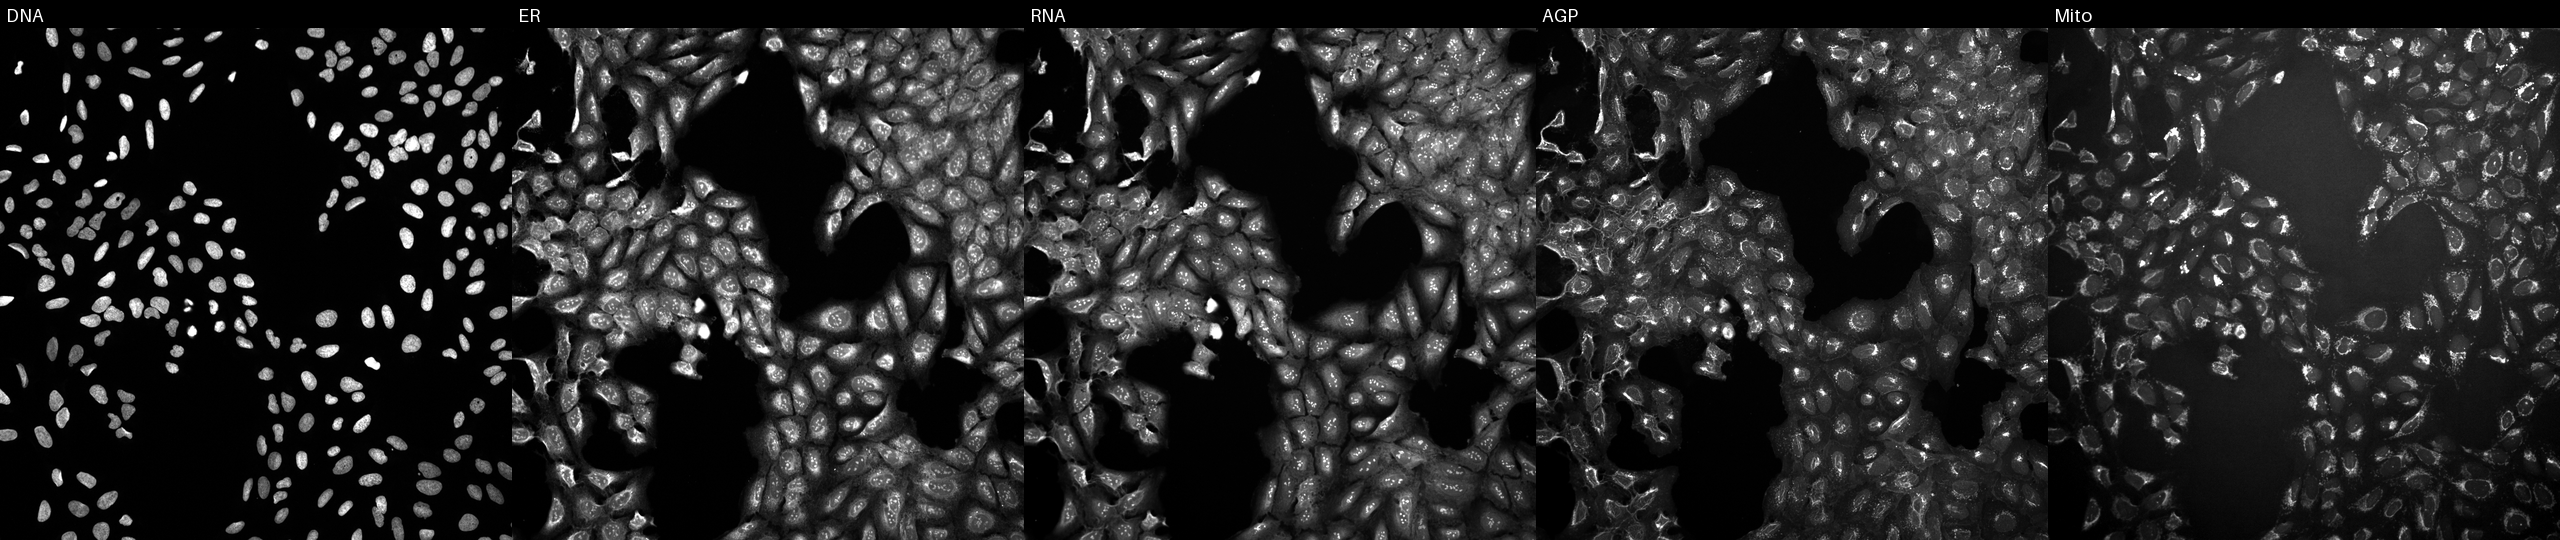
From left to right: Hoechst 33342, concanavalin A, SYTO 14, phalloidin and WGA, MitoTracker. U2OS osteosarcoma cells perturbed with a small-molecule compound (InChIKey LPAHKJMGDSJDRG-UHFFFAOYSA-N) (JUMP id JCP2022_050830). Cell Painting assay, JUMP-CP dataset.